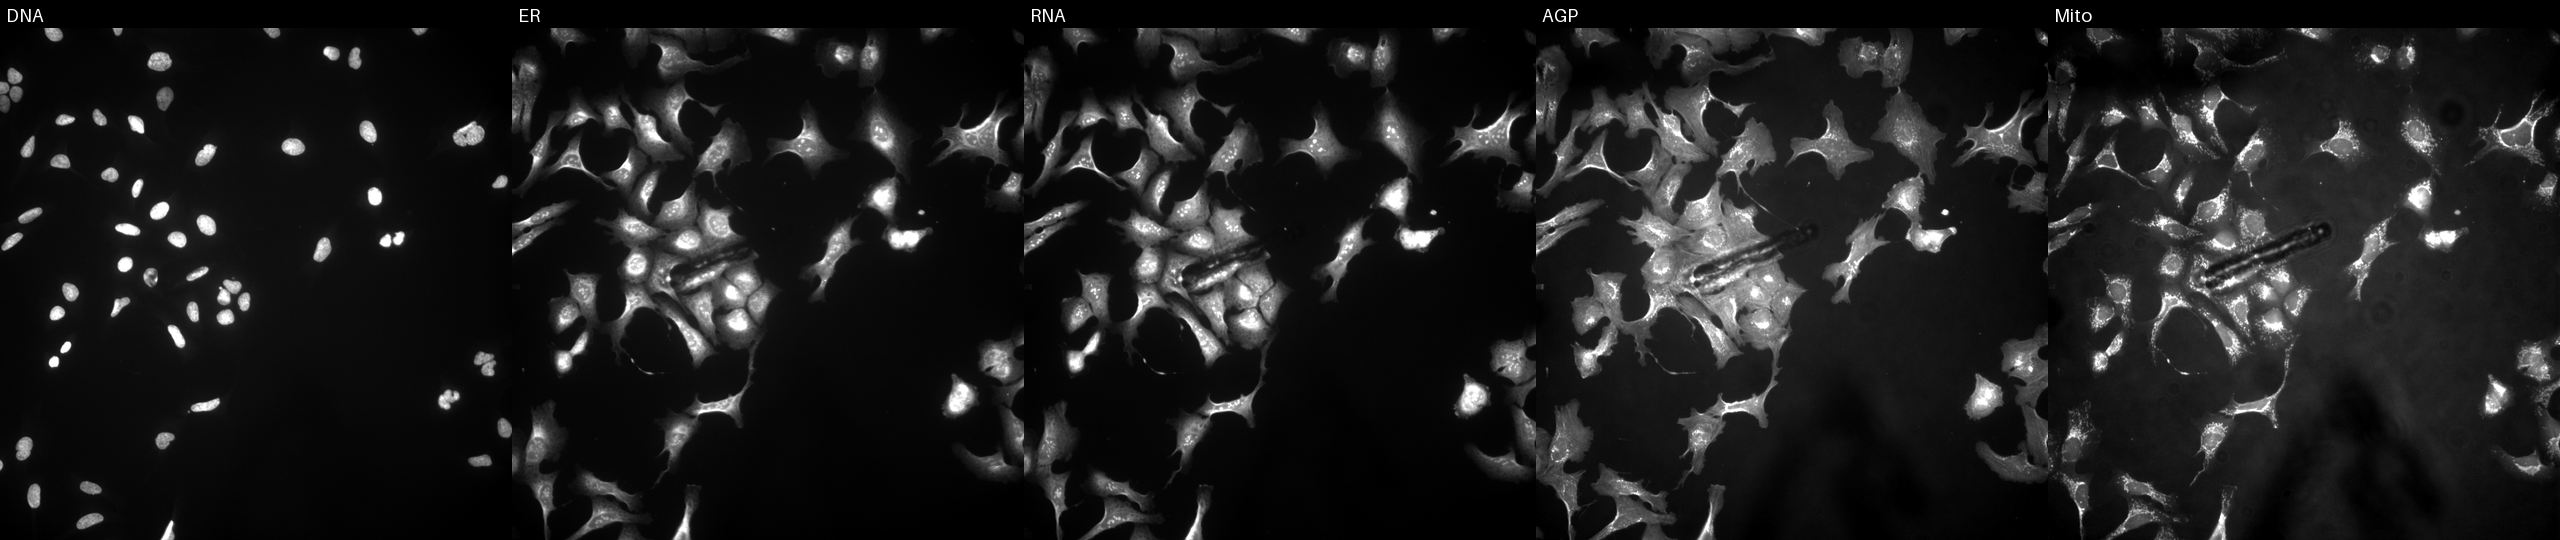
U2OS cells, Cell Painting assay, overexpressing CTH via ORF transduction. The five panels, left to right, show Hoechst 33342, concanavalin A, SYTO 14, phalloidin and WGA, MitoTracker. Each panel is percentile-stretched 16-bit fluorescence. Source 4, plate BR00123506, well O10.